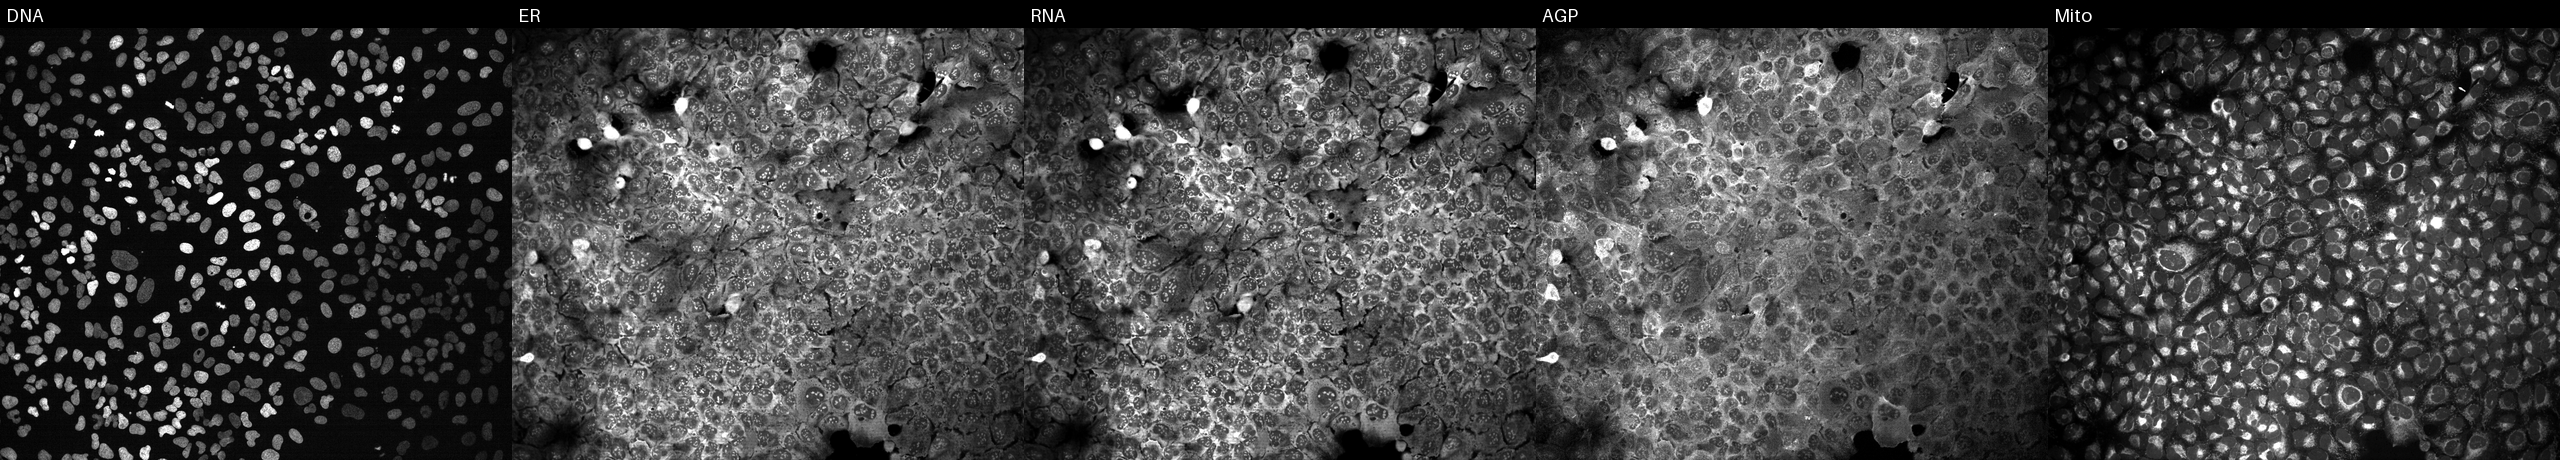
JUMP Cell Painting — CRISPR plate. U2OS cells with ELOVL6 knocked out by CRISPR. From left to right: DNA (nuclei); ER (endoplasmic reticulum); RNA (nucleoli and cytoplasmic RNA); AGP (actin cytoskeleton, Golgi, and plasma membrane); Mito (mitochondria). Source 13, plate CP-CC9-R3-01, well L19.